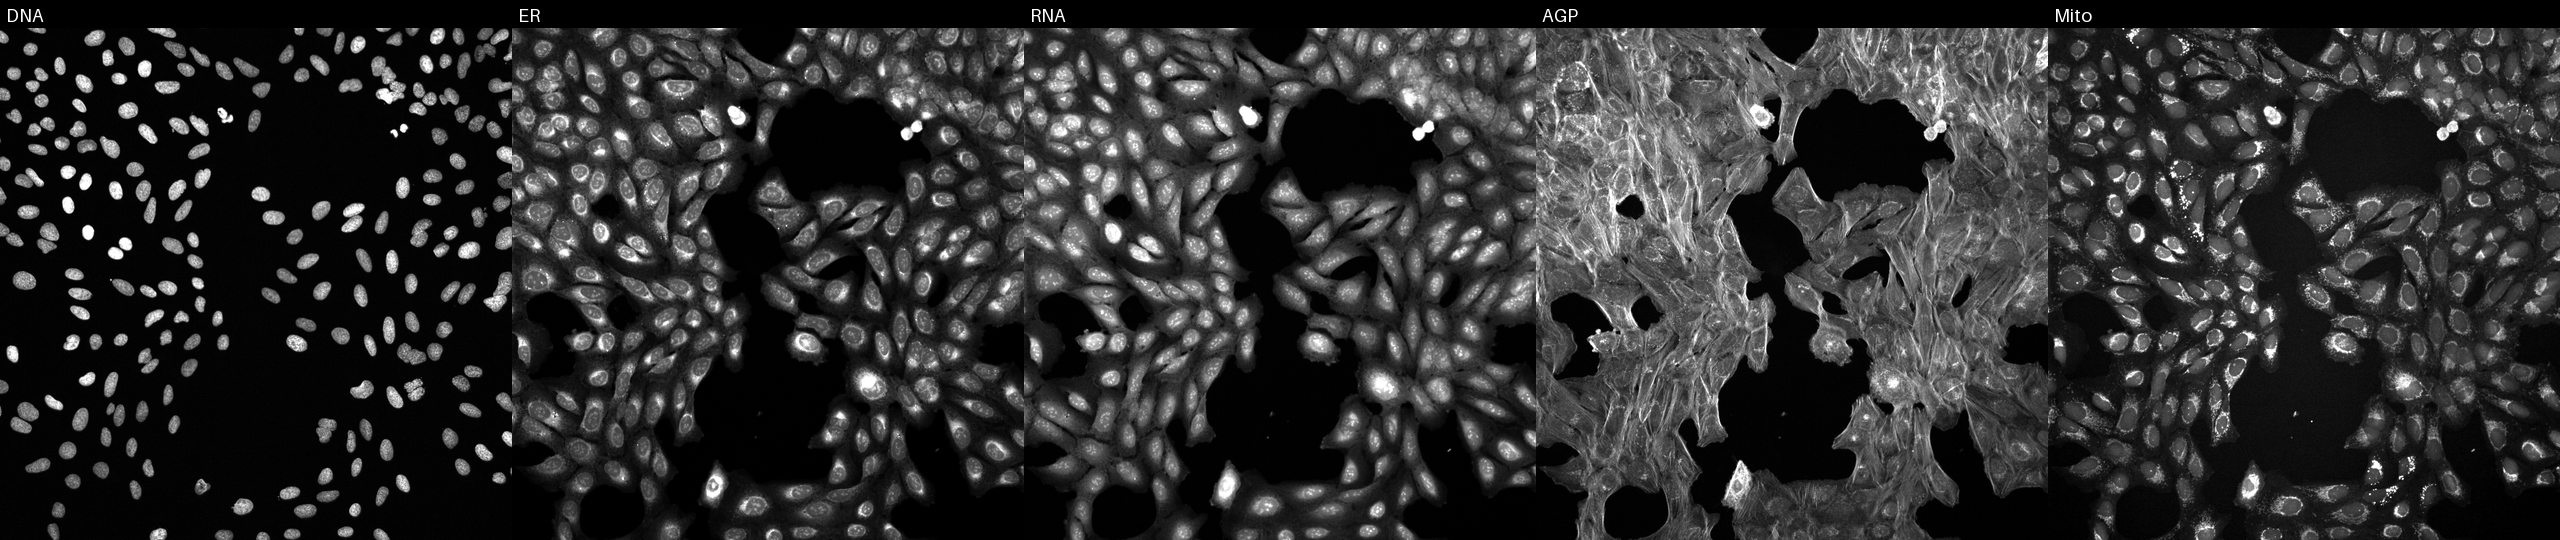
High-content fluorescence microscopy (Cell Painting). Cell line: U2OS. Perturbation: exposed to a small-molecule compound (InChIKey YCXOKNZZFCYZHK-UHFFFAOYSA-N). Channels (left→right): Hoechst 33342, concanavalin A, SYTO 14, phalloidin and WGA, MitoTracker.